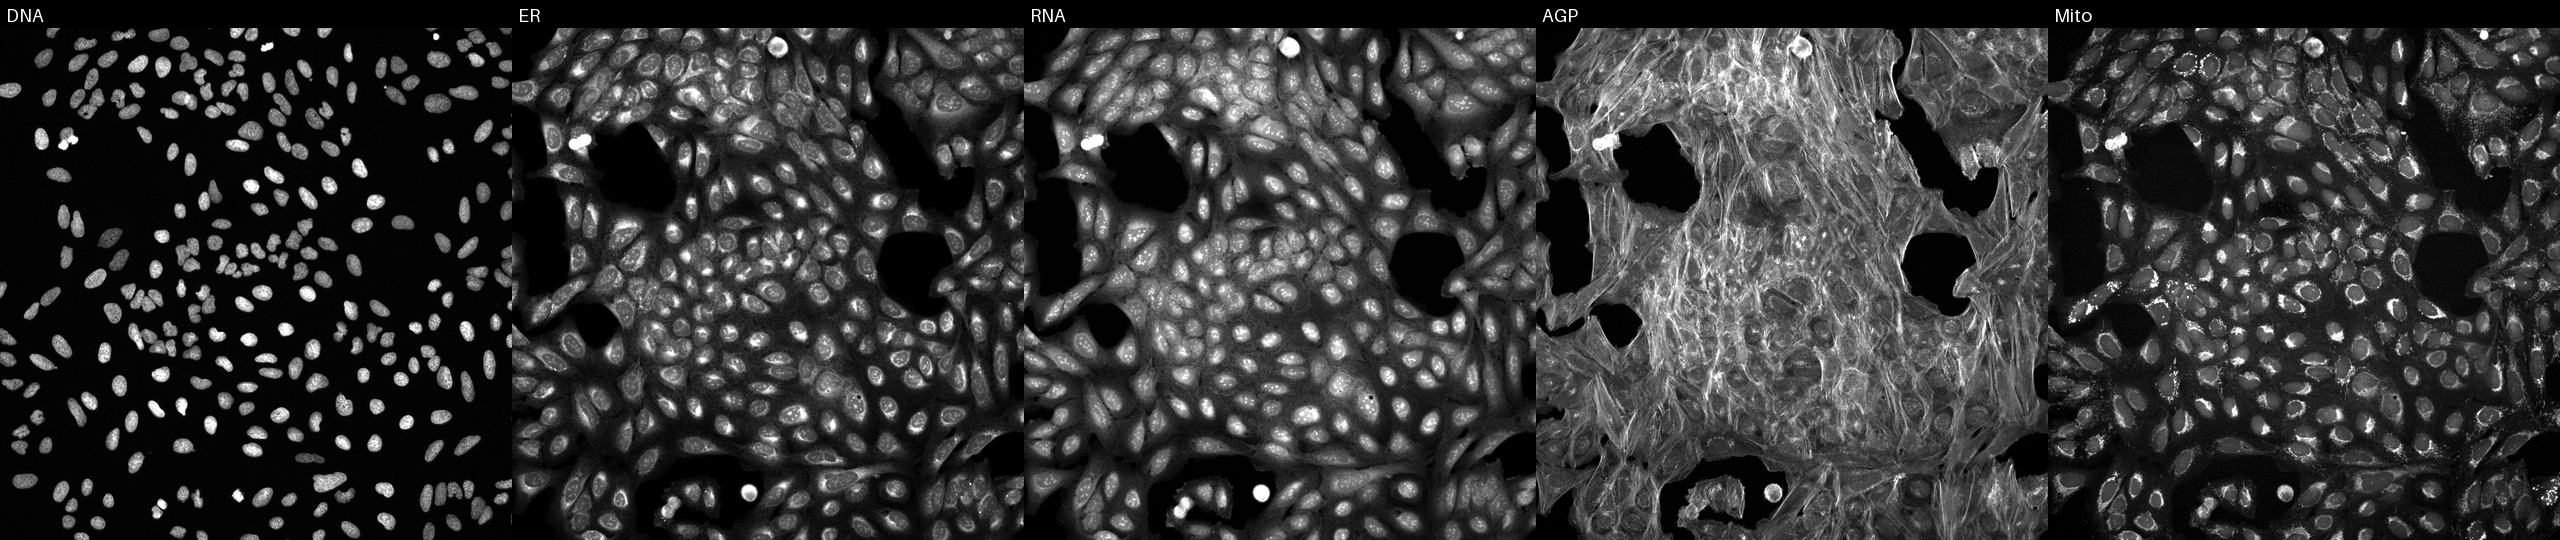
This image strip shows the five Cell Painting channels for a single field of U2OS cells exposed to DMSO alone as a negative control (JUMP id JCP2022_033924). Channels (left→right): DNA, ER, RNA, AGP, and Mito. Source 6, plate 110000293093, well I15.